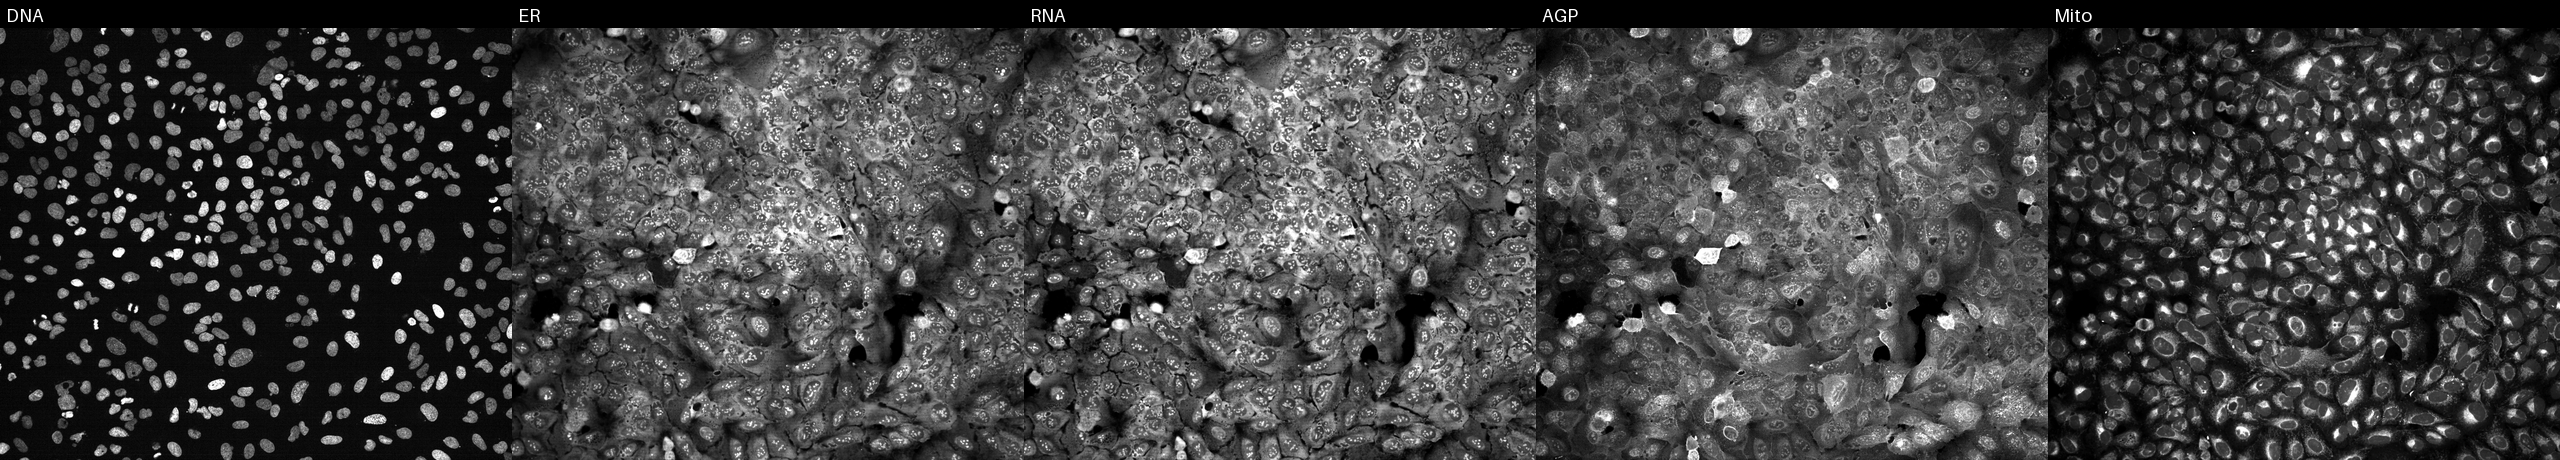
Five-channel Cell Painting image of U2OS cells following CRISPR knockout of MYO9A. The five panels, left to right, show DNA (nuclei); ER (endoplasmic reticulum); RNA (nucleoli and cytoplasmic RNA); AGP (actin cytoskeleton, Golgi, and plasma membrane); Mito (mitochondria).